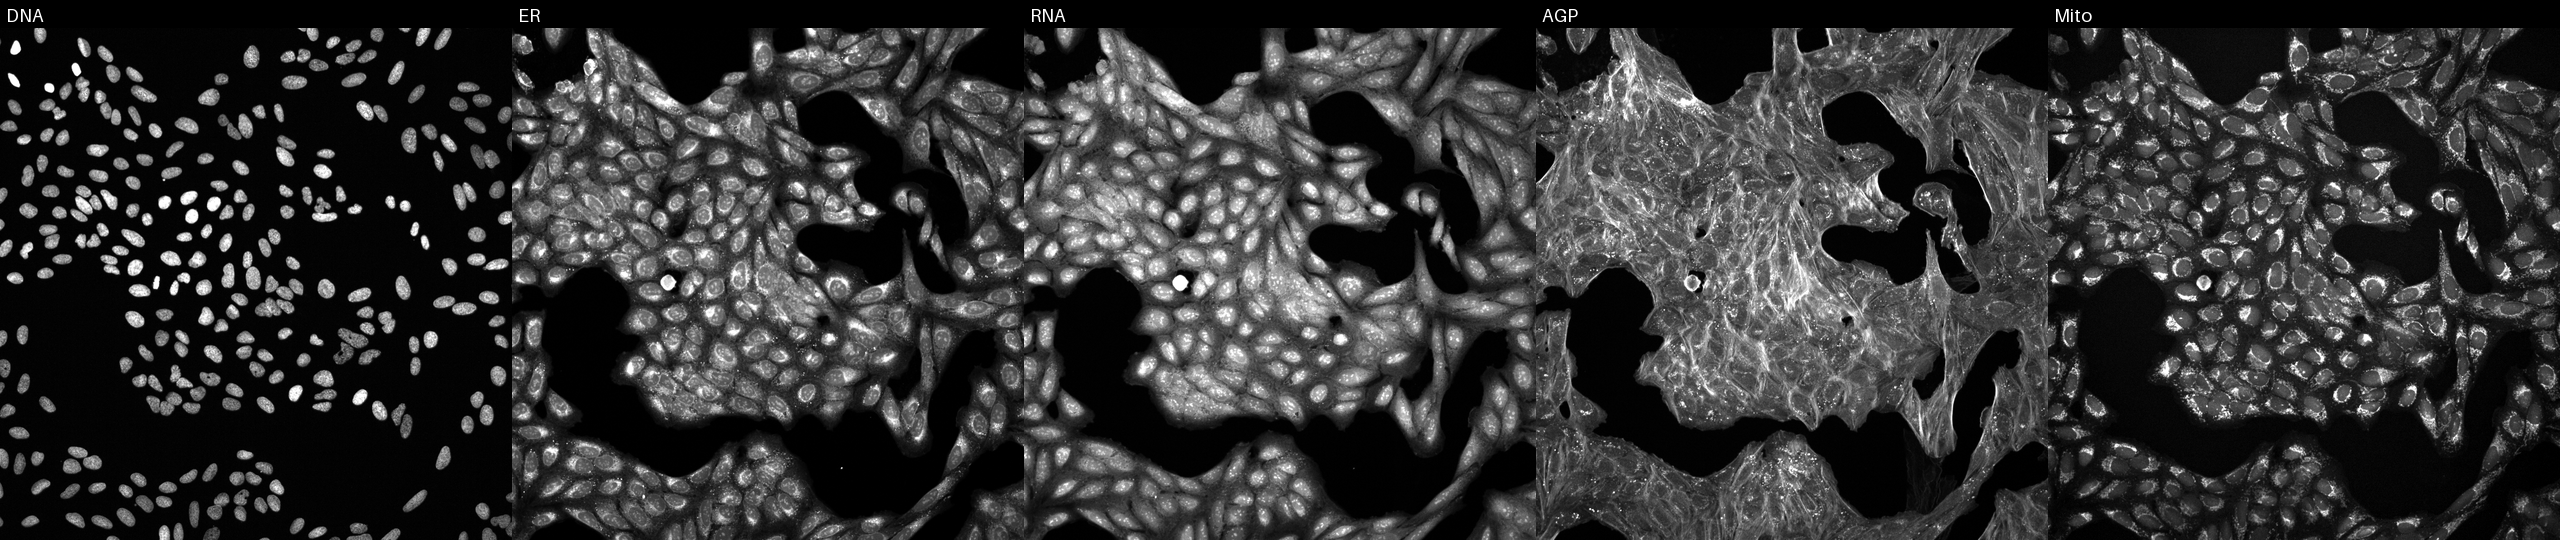
U2OS cells, Cell Painting assay, exposed to a small-molecule compound (JUMP id JCP2022_047489). The five panels, left to right, show DNA (nuclei); ER (endoplasmic reticulum); RNA (nucleoli and cytoplasmic RNA); AGP (actin cytoskeleton, Golgi, and plasma membrane); Mito (mitochondria). Each panel is percentile-stretched 16-bit fluorescence.